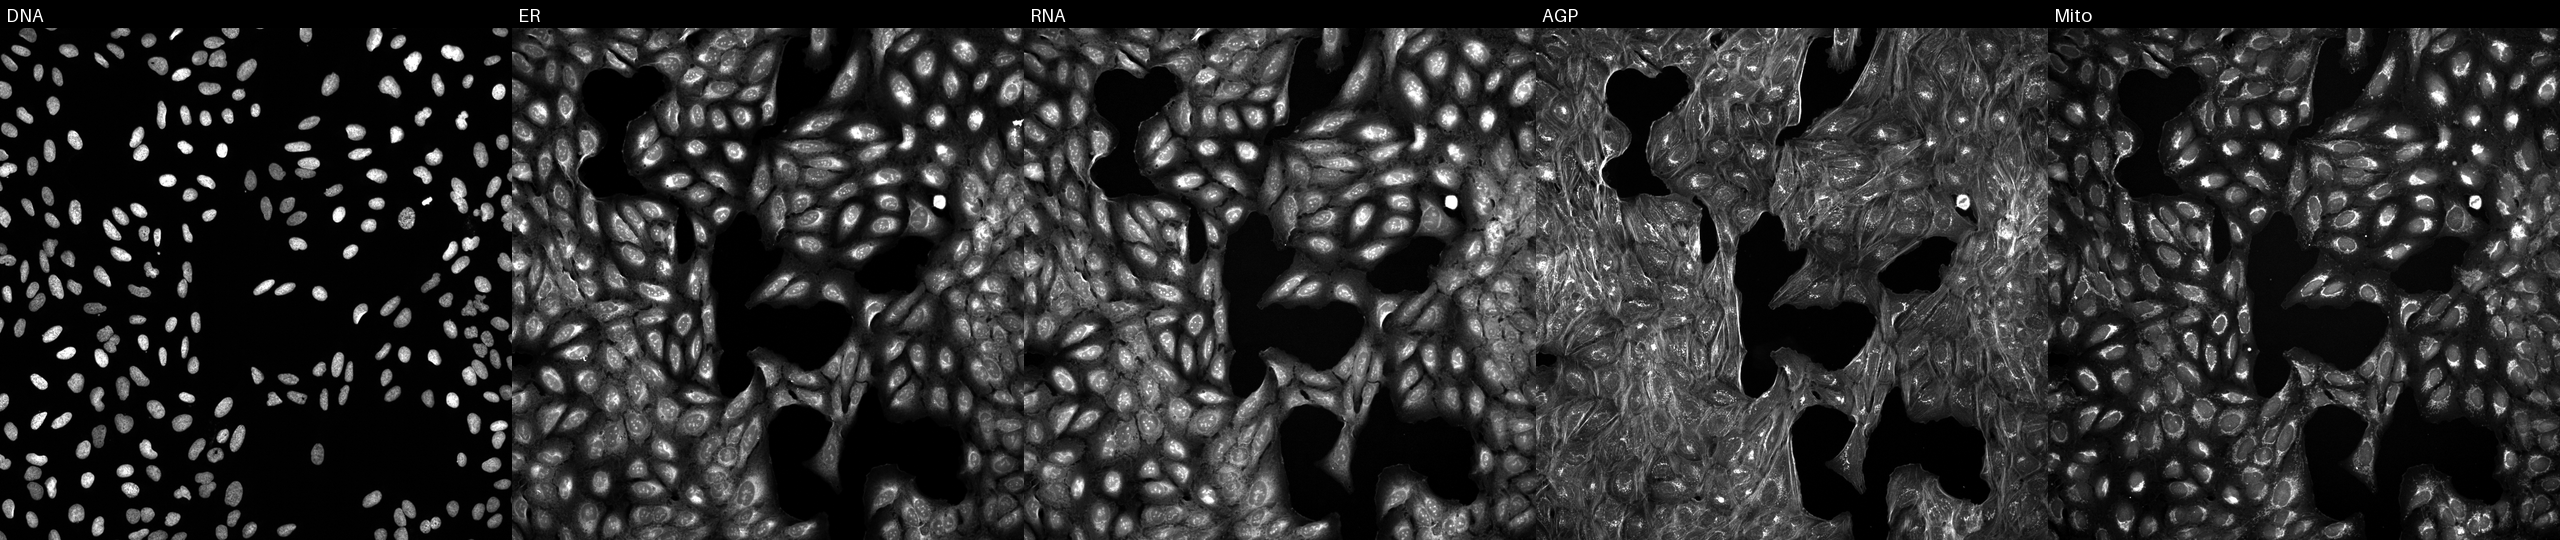
U2OS cells, Cell Painting assay, treated with a small-molecule compound (JUMP id JCP2022_056730). The five panels, left to right, show DNA, ER, RNA, AGP, and Mito. Each panel is percentile-stretched 16-bit fluorescence. Source 5, plate ACPJUM051, well G11.